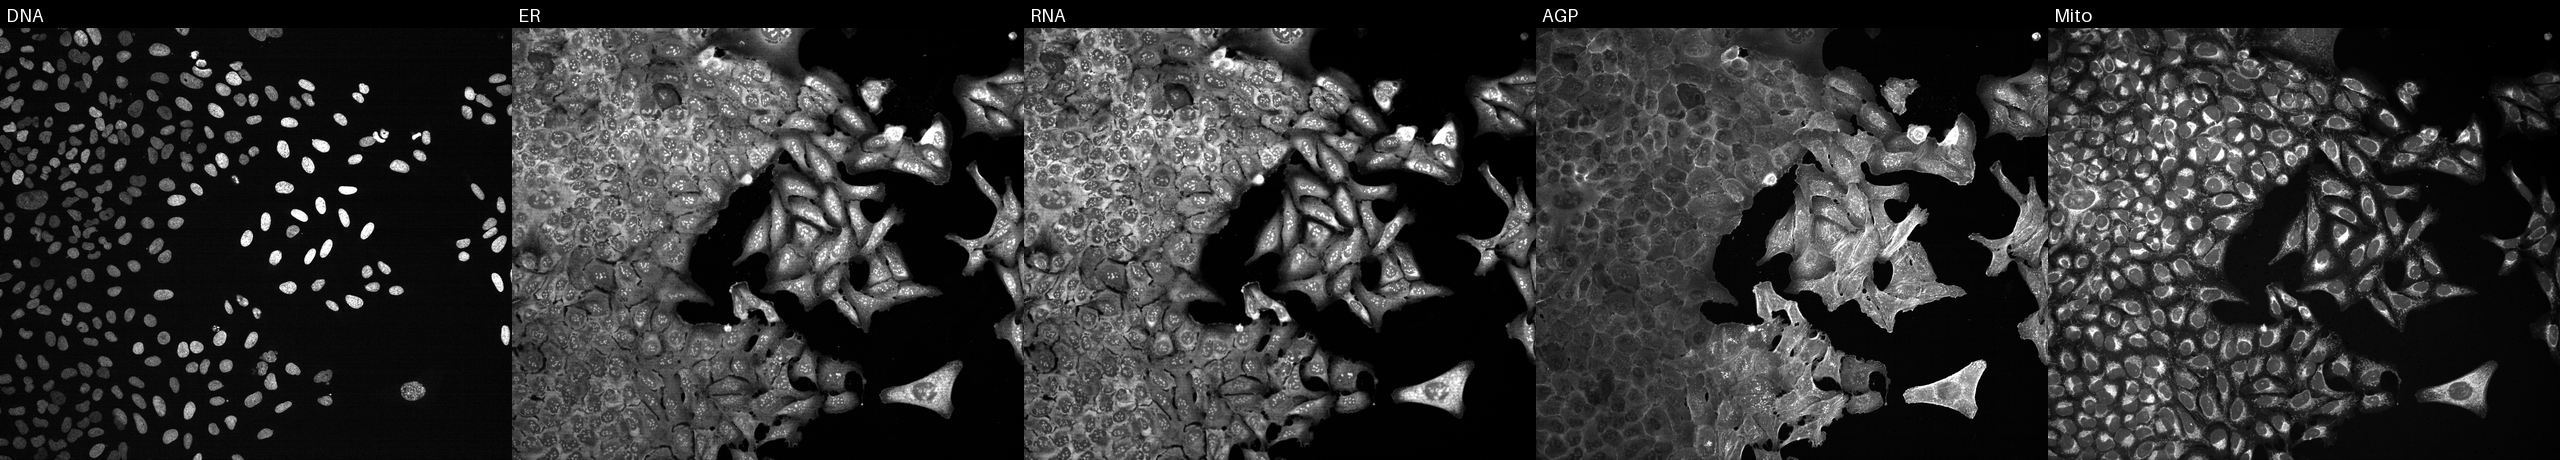
U2OS cells, Cell Painting assay, CRISPR-edited to disrupt CAPN3 (JUMP id JCP2022_801046). From left to right: DNA, ER, RNA, AGP, and Mito. Each panel is percentile-stretched 16-bit fluorescence.